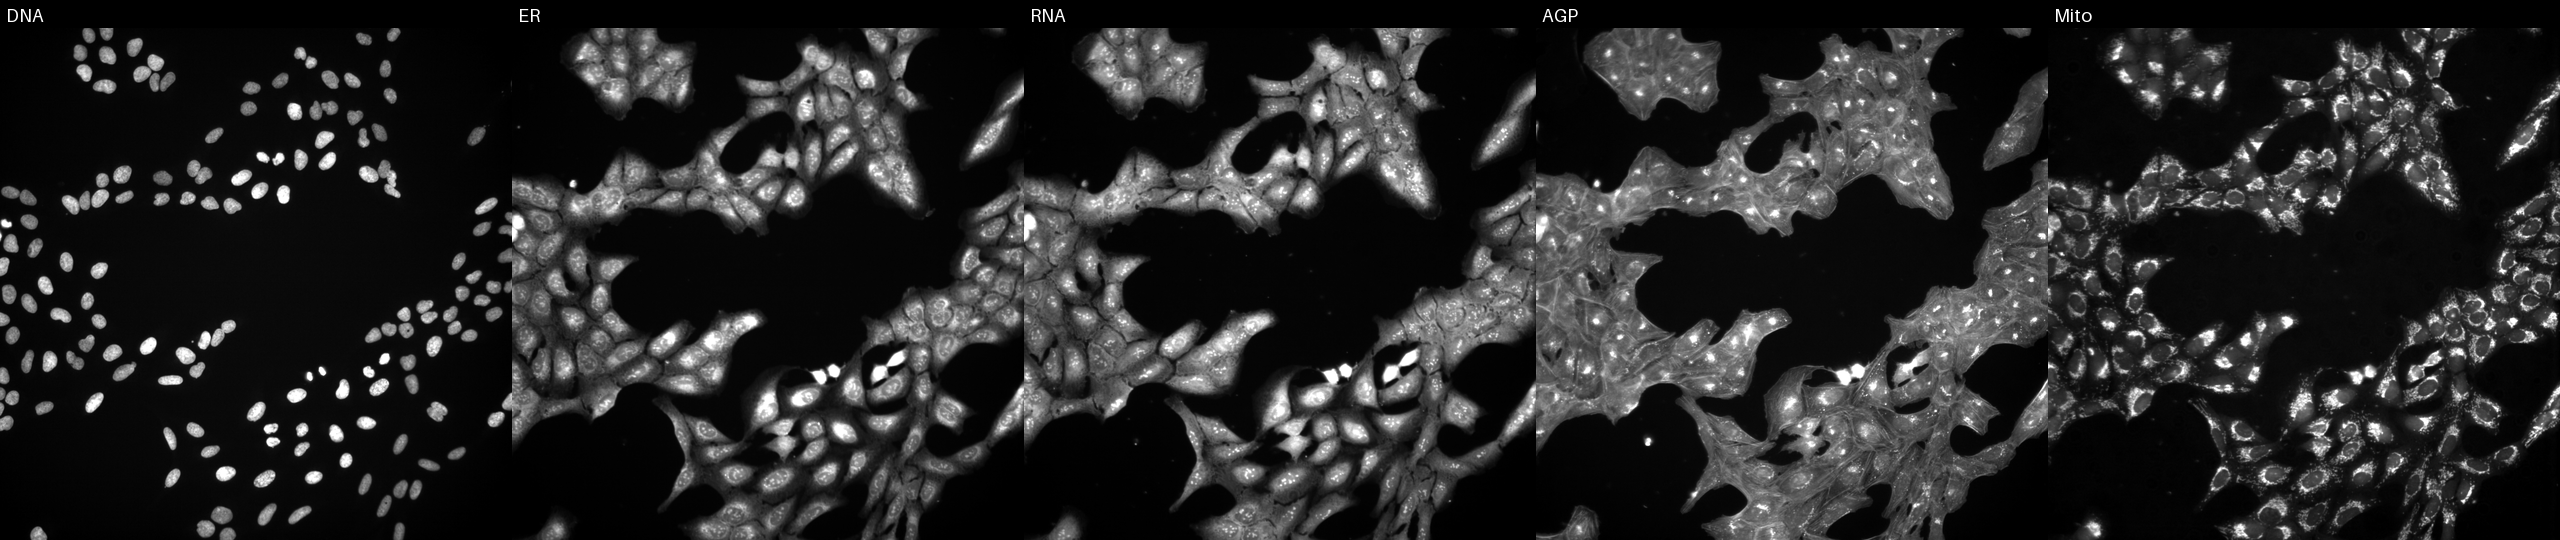
This image strip shows the five Cell Painting channels for a single field of U2OS cells treated with a small-molecule compound (InChIKey VCPYHJRPPOKQIE-UHFFFAOYSA-N) [SMILES: O=C1CC(c2cccc(Cl)c2)c2ccc3ccccc3c2N1]. Channels (left→right): DNA (nuclei); ER (endoplasmic reticulum); RNA (nucleoli and cytoplasmic RNA); AGP (actin cytoskeleton, Golgi, and plasma membrane); Mito (mitochondria).